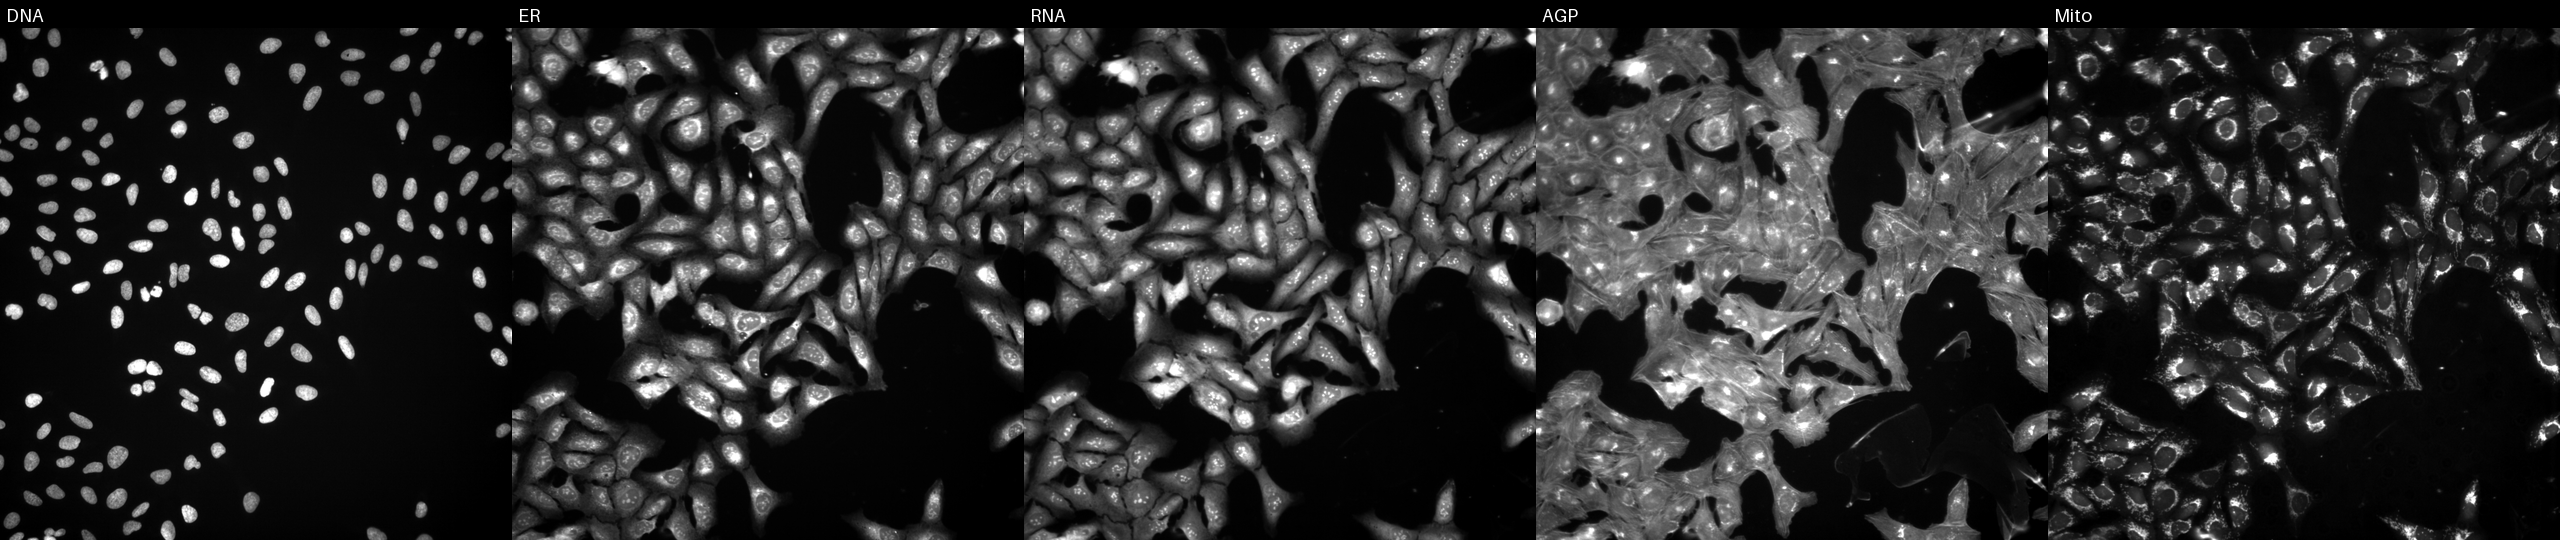
JUMP Cell Painting — COMPOUND plate. U2OS cells treated with a small-molecule compound (InChIKey YLCGDHFJQQKIBG-UHFFFAOYSA-N). Panels show, left to right, DNA, ER, RNA, AGP, and Mito.